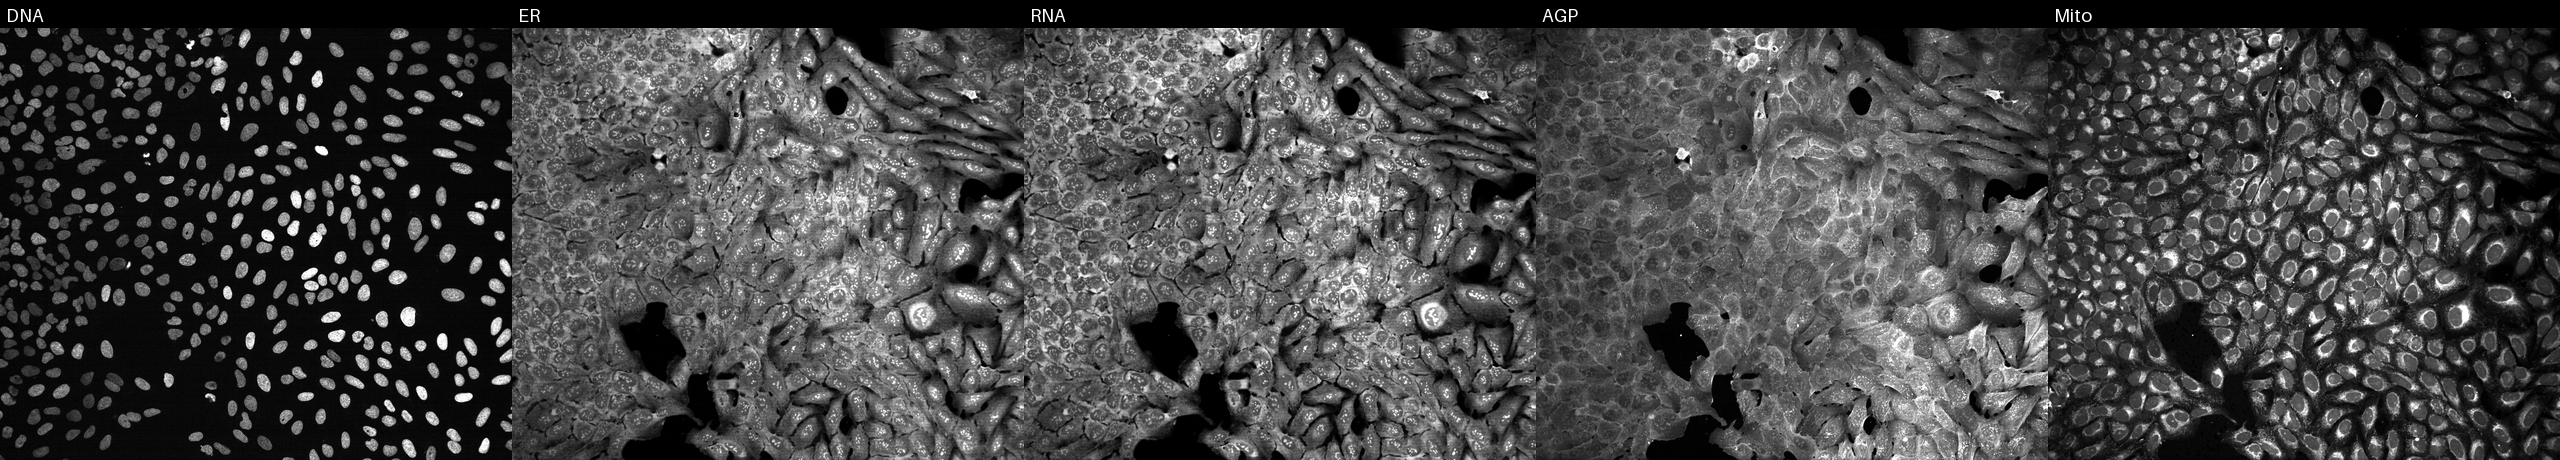
The five panels, left to right, show Hoechst 33342, concanavalin A, SYTO 14, phalloidin and WGA, MitoTracker. U2OS osteosarcoma cells treated with DMSO vehicle only (negative control) (JUMP id JCP2022_033924). Cell Painting assay, JUMP-CP dataset.